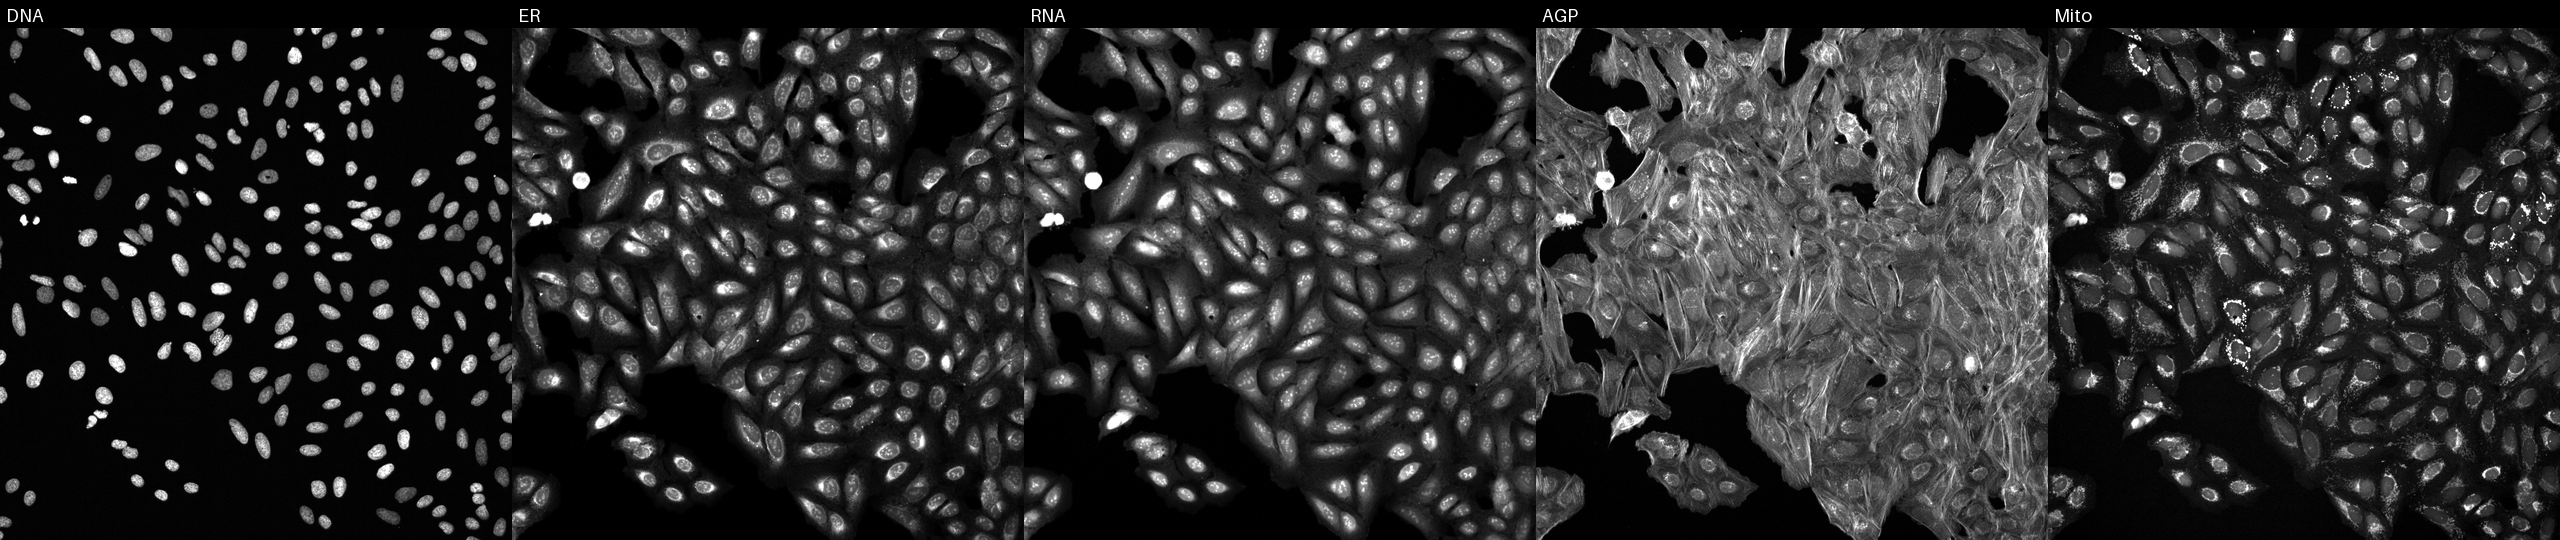
High-content fluorescence microscopy (Cell Painting). Cell line: U2OS. Perturbation: treated with aloxistatin (positive-control compound) (JUMP id JCP2022_085227). From left to right: Hoechst 33342, concanavalin A, SYTO 14, phalloidin and WGA, MitoTracker.